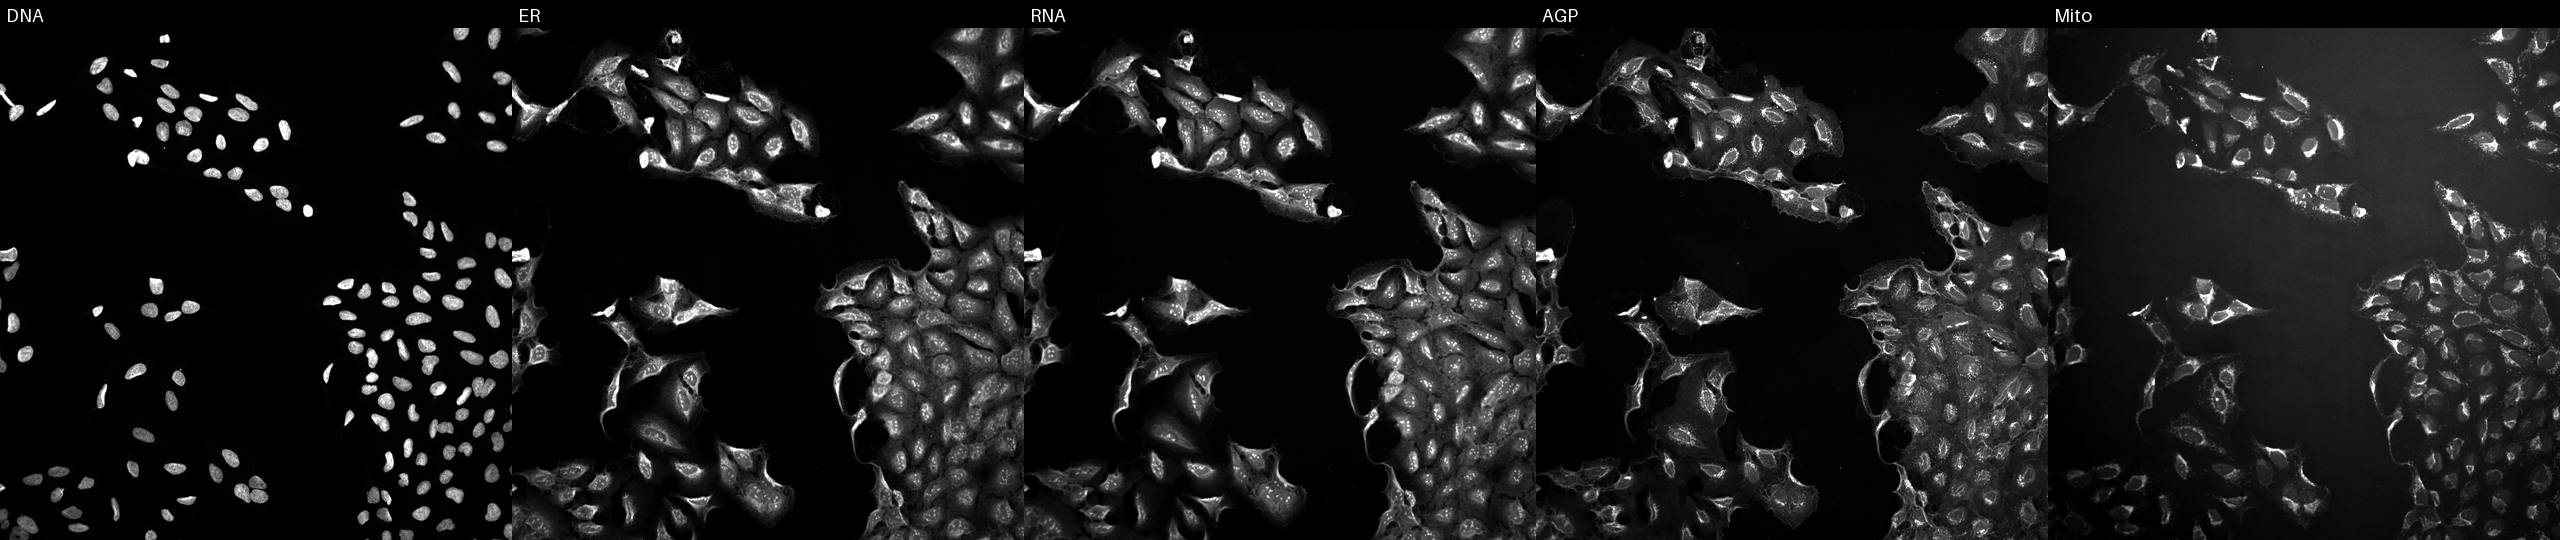
High-content fluorescence microscopy (Cell Painting). Cell line: U2OS. Perturbation: exposed to a small-molecule compound. Channels (left→right): Hoechst 33342, concanavalin A, SYTO 14, phalloidin and WGA, MitoTracker.